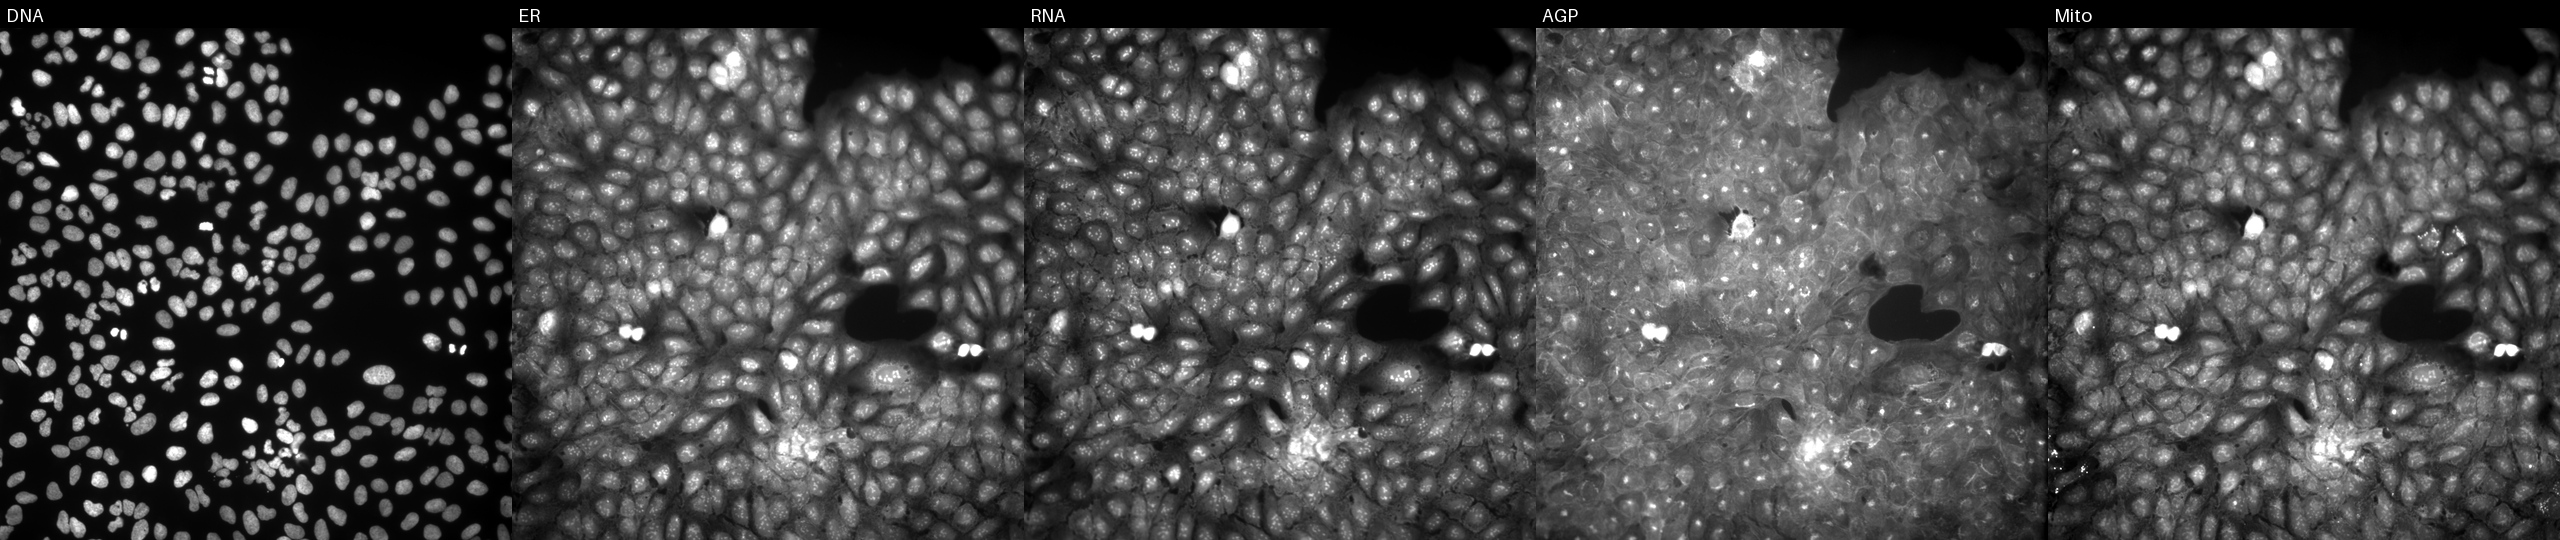
Five-channel Cell Painting image of U2OS cells exposed to a small-molecule compound (InChIKey OQCOFFPUQSKDCI-UHFFFAOYSA-N) [SMILES: COc1c2occc2c(OC)c2c(=O)cc(C(F)(F)C(F)(F)F)oc12] (JUMP id JCP2022_065425). The five panels, left to right, show DNA (nuclei); ER (endoplasmic reticulum); RNA (nucleoli and cytoplasmic RNA); AGP (actin cytoskeleton, Golgi, and plasma membrane); Mito (mitochondria). Source 9, plate GR00003382, well AB17.